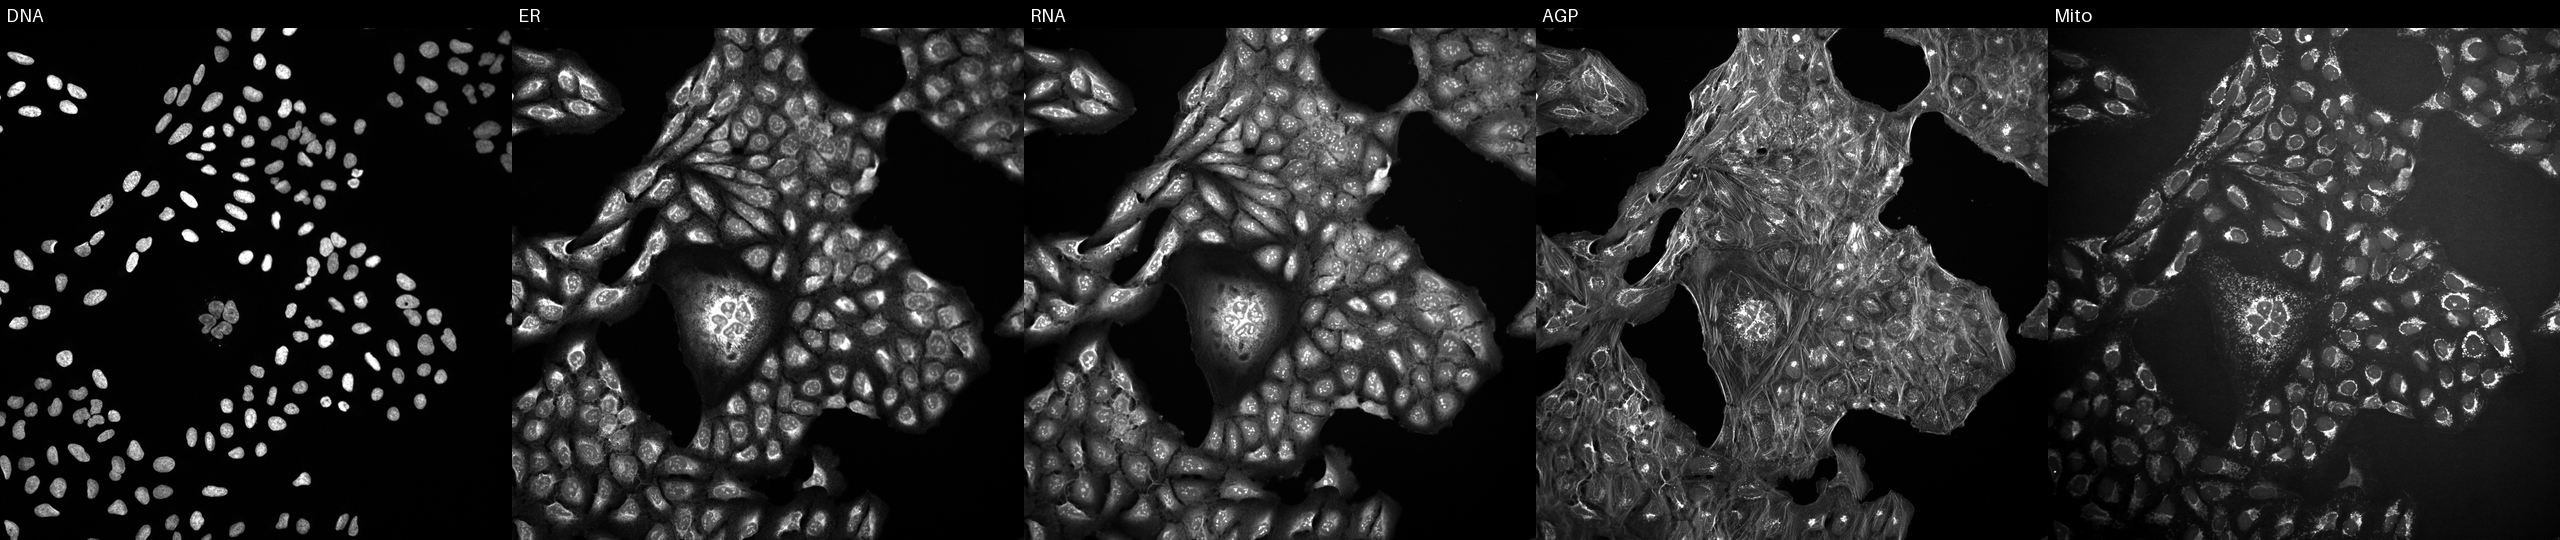
JUMP Cell Painting — COMPOUND plate. U2OS cells in an empty control well (no perturbation). Channels (left→right): DNA (nuclei); ER (endoplasmic reticulum); RNA (nucleoli and cytoplasmic RNA); AGP (actin cytoskeleton, Golgi, and plasma membrane); Mito (mitochondria). Source 10, plate Dest210531-152324, well F16.